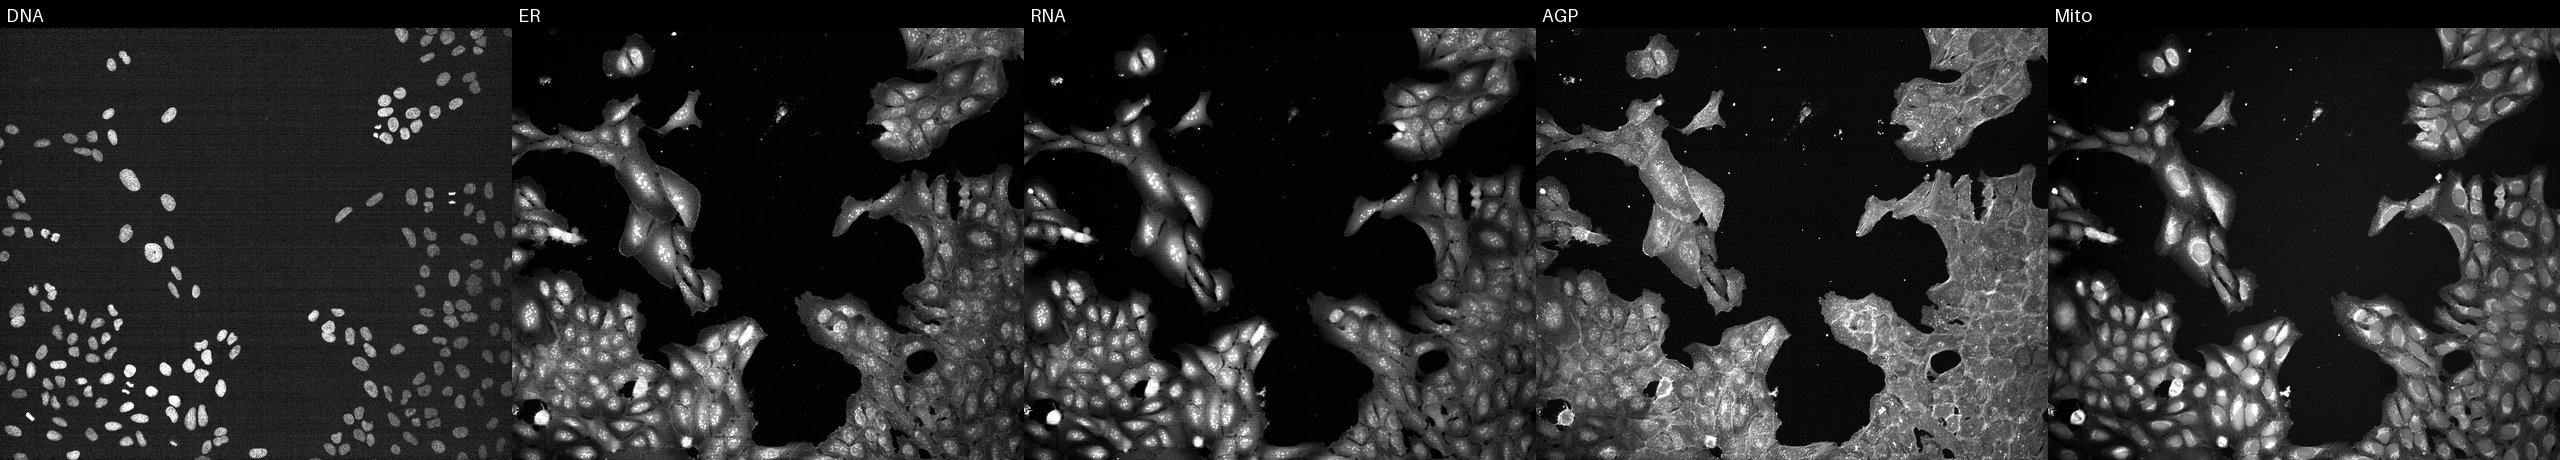
High-content fluorescence microscopy (Cell Painting). Cell line: U2OS. Perturbation: perturbed with a small-molecule compound (InChIKey LPGBXHWIQNZEJB-UHFFFAOYSA-N) (JUMP id JCP2022_050873). From left to right: Hoechst 33342, concanavalin A, SYTO 14, phalloidin and WGA, MitoTracker.